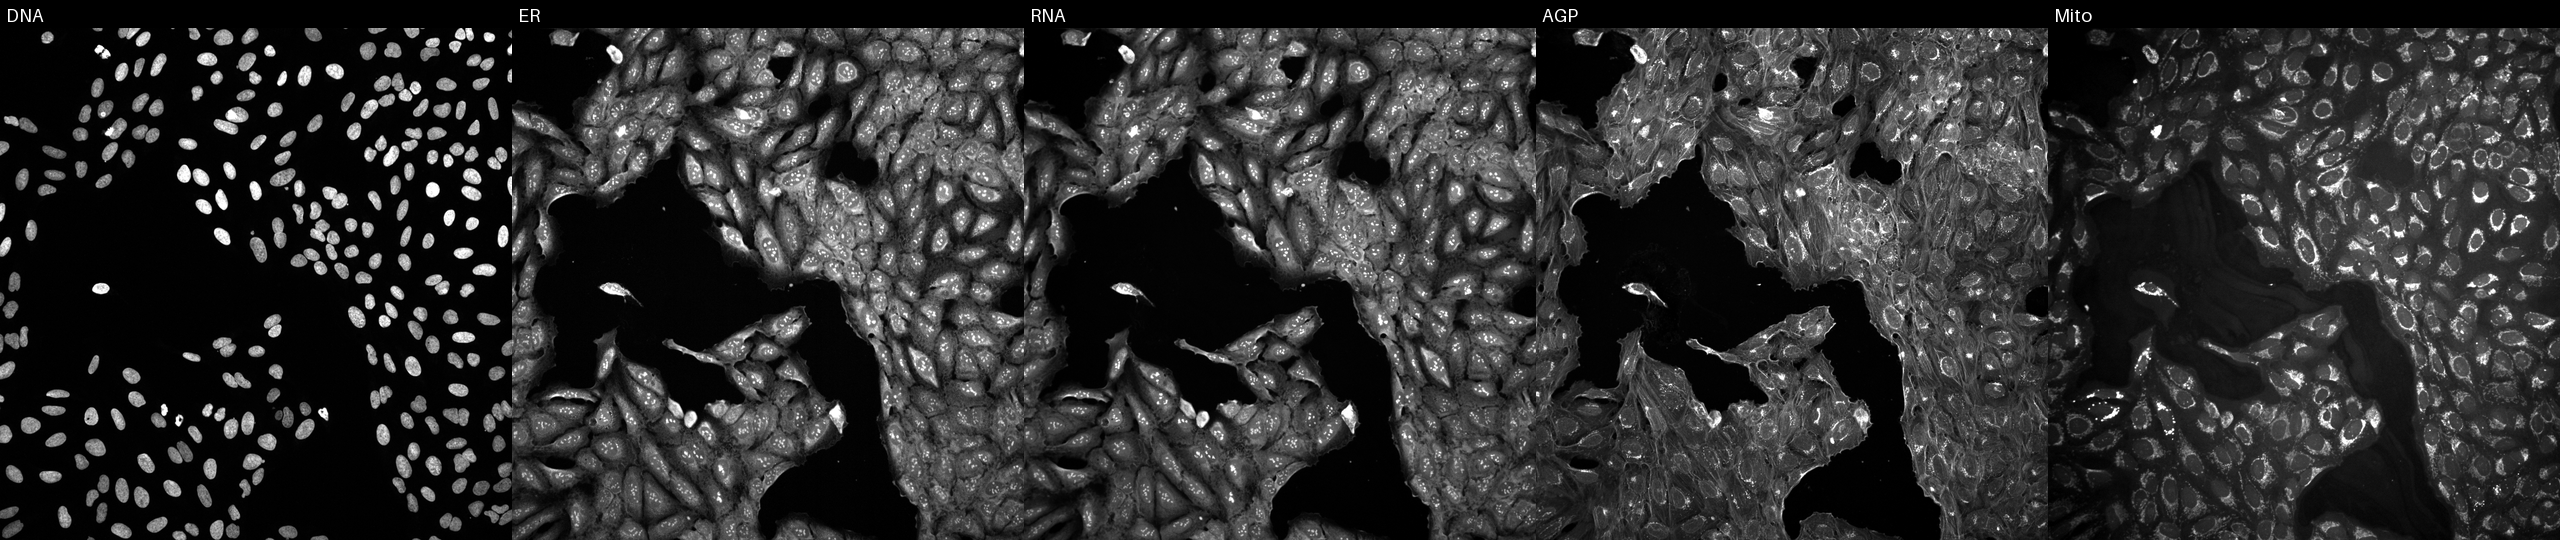
From left to right: DNA, ER, RNA, AGP, and Mito. U2OS osteosarcoma cells perturbed with a small-molecule compound (InChIKey SANHEOYJWFKFDS-UHFFFAOYSA-N). Cell Painting assay, JUMP-CP dataset.